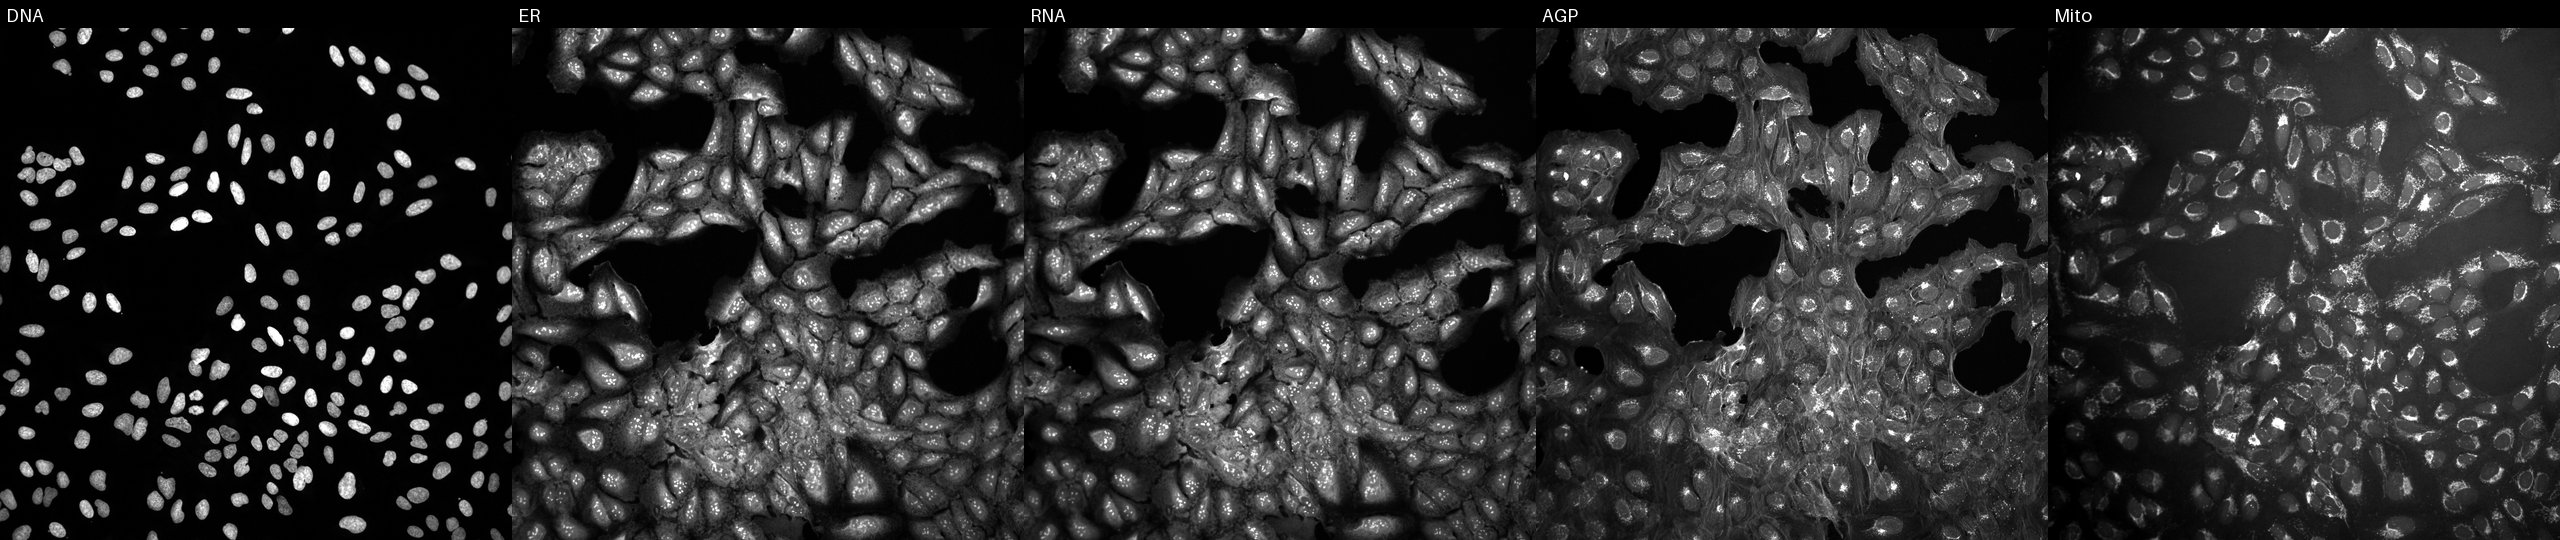
Five-channel Cell Painting image of U2OS cells untreated (empty-well control) (JUMP id JCP2022_999999). The five panels, left to right, show DNA (nuclei); ER (endoplasmic reticulum); RNA (nucleoli and cytoplasmic RNA); AGP (actin cytoskeleton, Golgi, and plasma membrane); Mito (mitochondria). Source 10, plate Dest210531-152149, well D20.